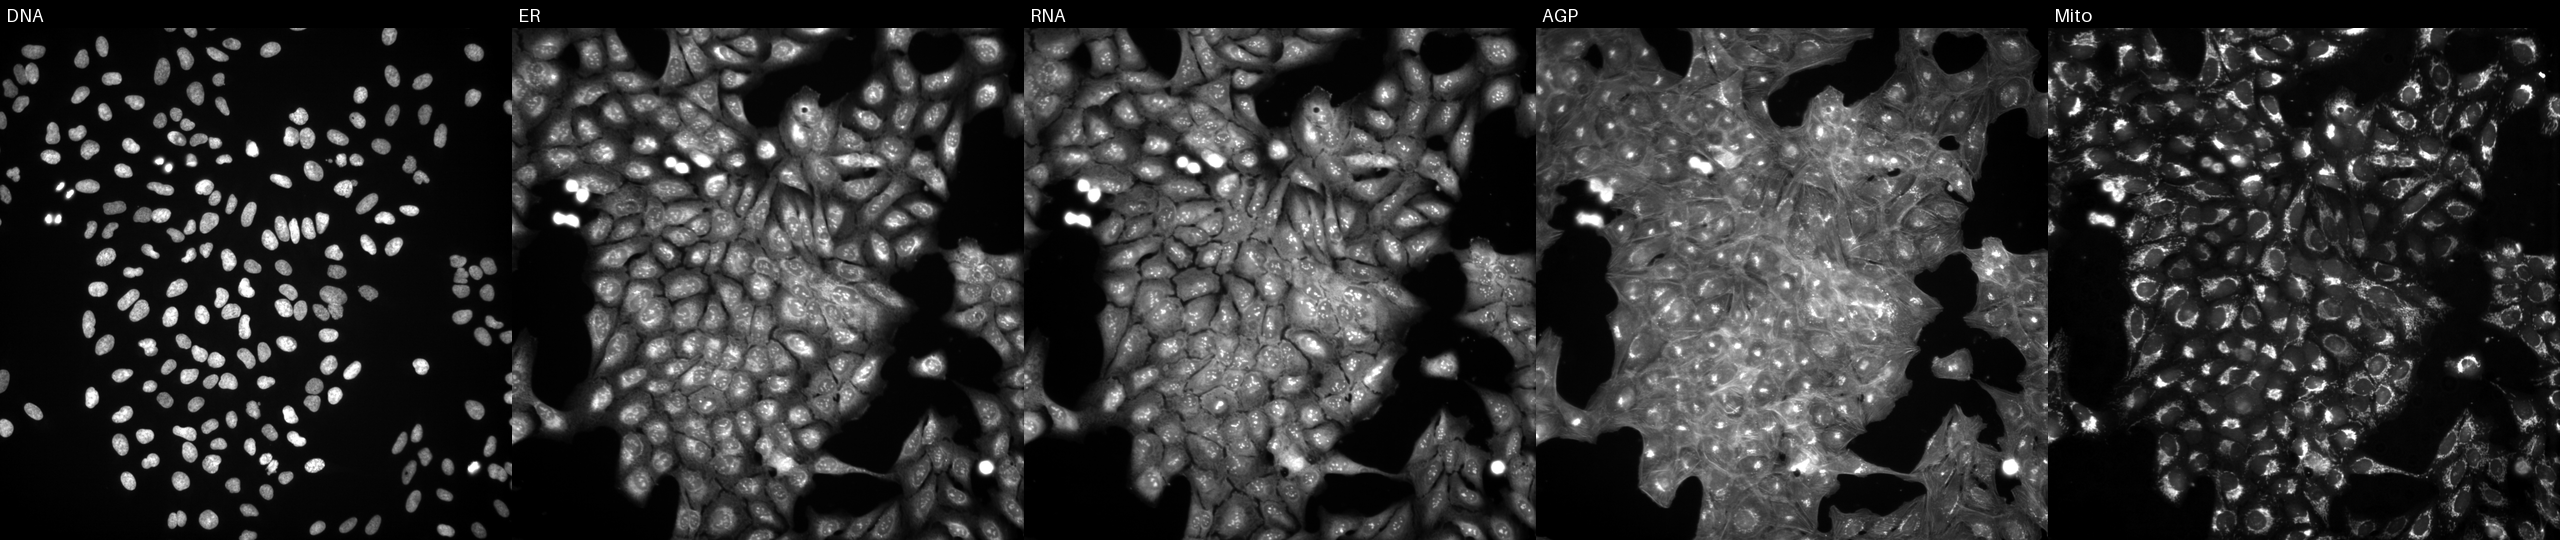
Five-channel Cell Painting image of U2OS cells treated with DMSO vehicle only (negative control) (JUMP id JCP2022_033924). Channels (left→right): DNA (nuclei); ER (endoplasmic reticulum); RNA (nucleoli and cytoplasmic RNA); AGP (actin cytoskeleton, Golgi, and plasma membrane); Mito (mitochondria).